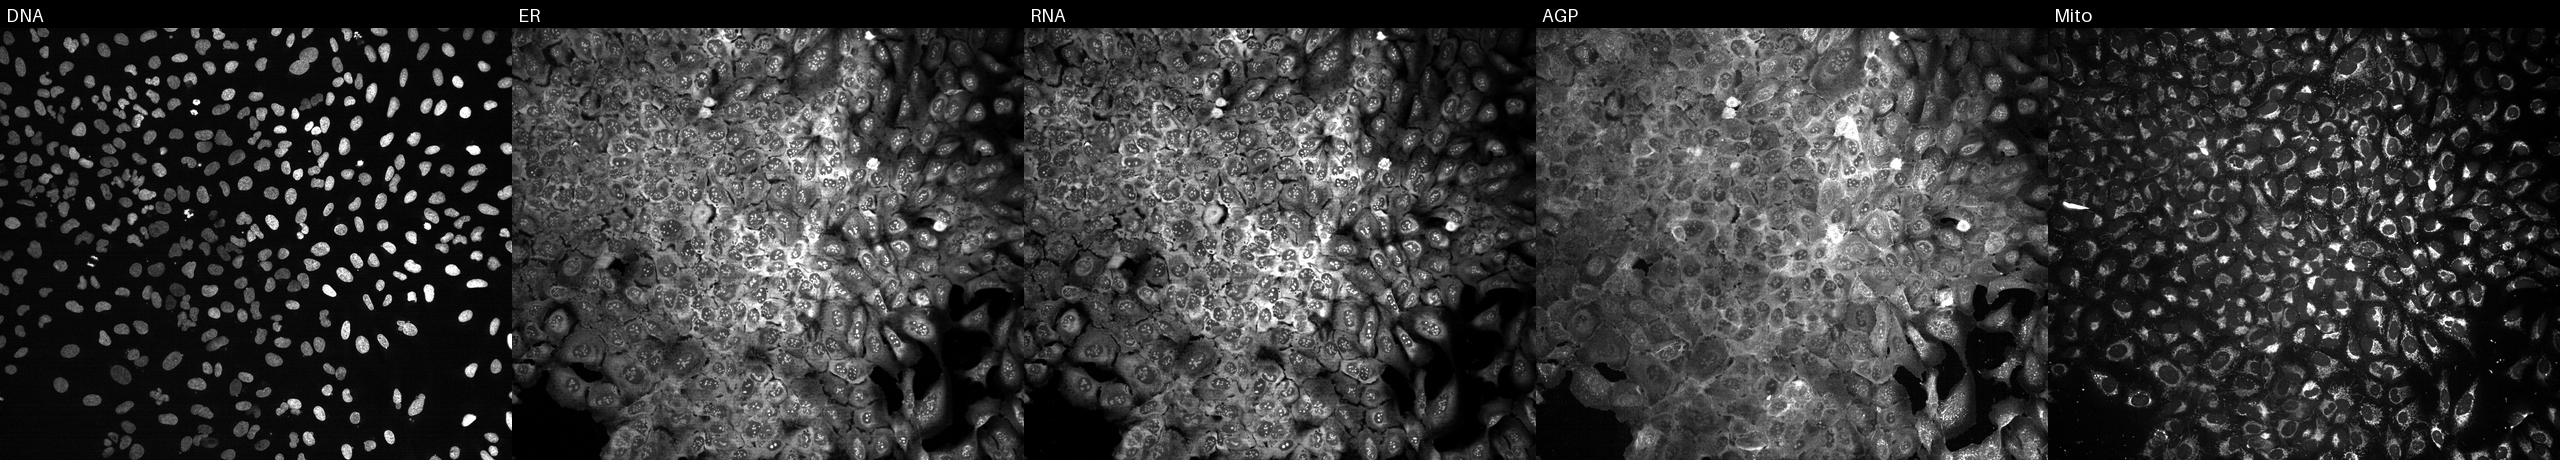
JUMP Cell Painting — CRISPR plate. U2OS cells CRISPR-edited to disrupt GJA5. From left to right: DNA, ER, RNA, AGP, and Mito. Source 13, plate CP-CC9-R3-01, well K03.